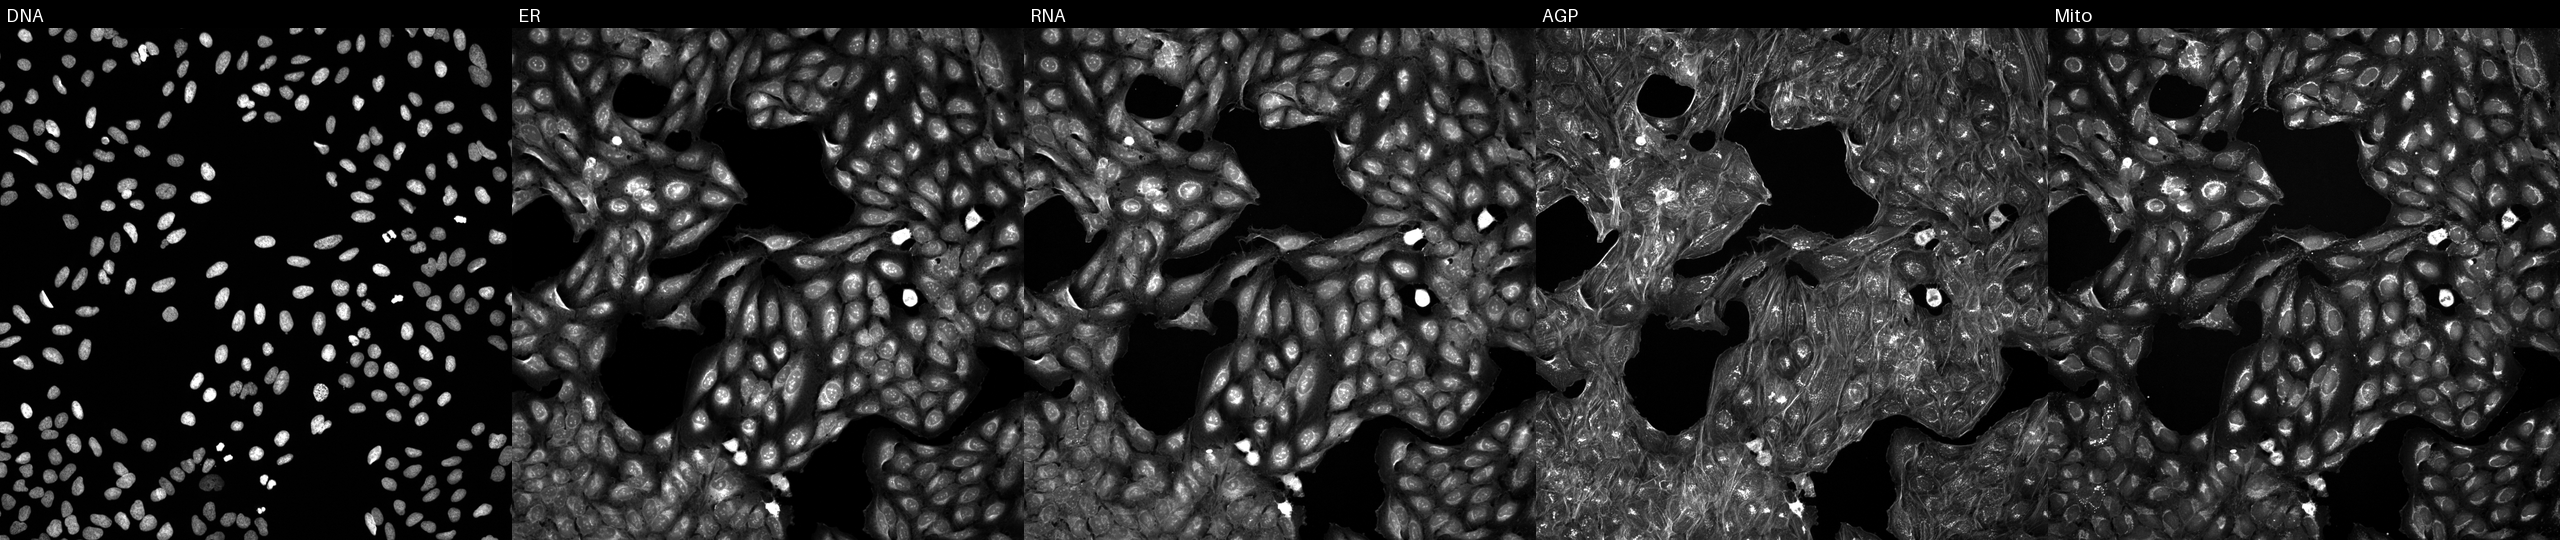
This image strip shows the five Cell Painting channels for a single field of U2OS cells perturbed with a small-molecule compound (InChIKey ZNCRMDOKXHBWCP-UHFFFAOYSA-N) (JUMP id JCP2022_114383). Channels (left→right): DNA (nuclei); ER (endoplasmic reticulum); RNA (nucleoli and cytoplasmic RNA); AGP (actin cytoskeleton, Golgi, and plasma membrane); Mito (mitochondria). Source 5, plate APTJUM106, well C14.